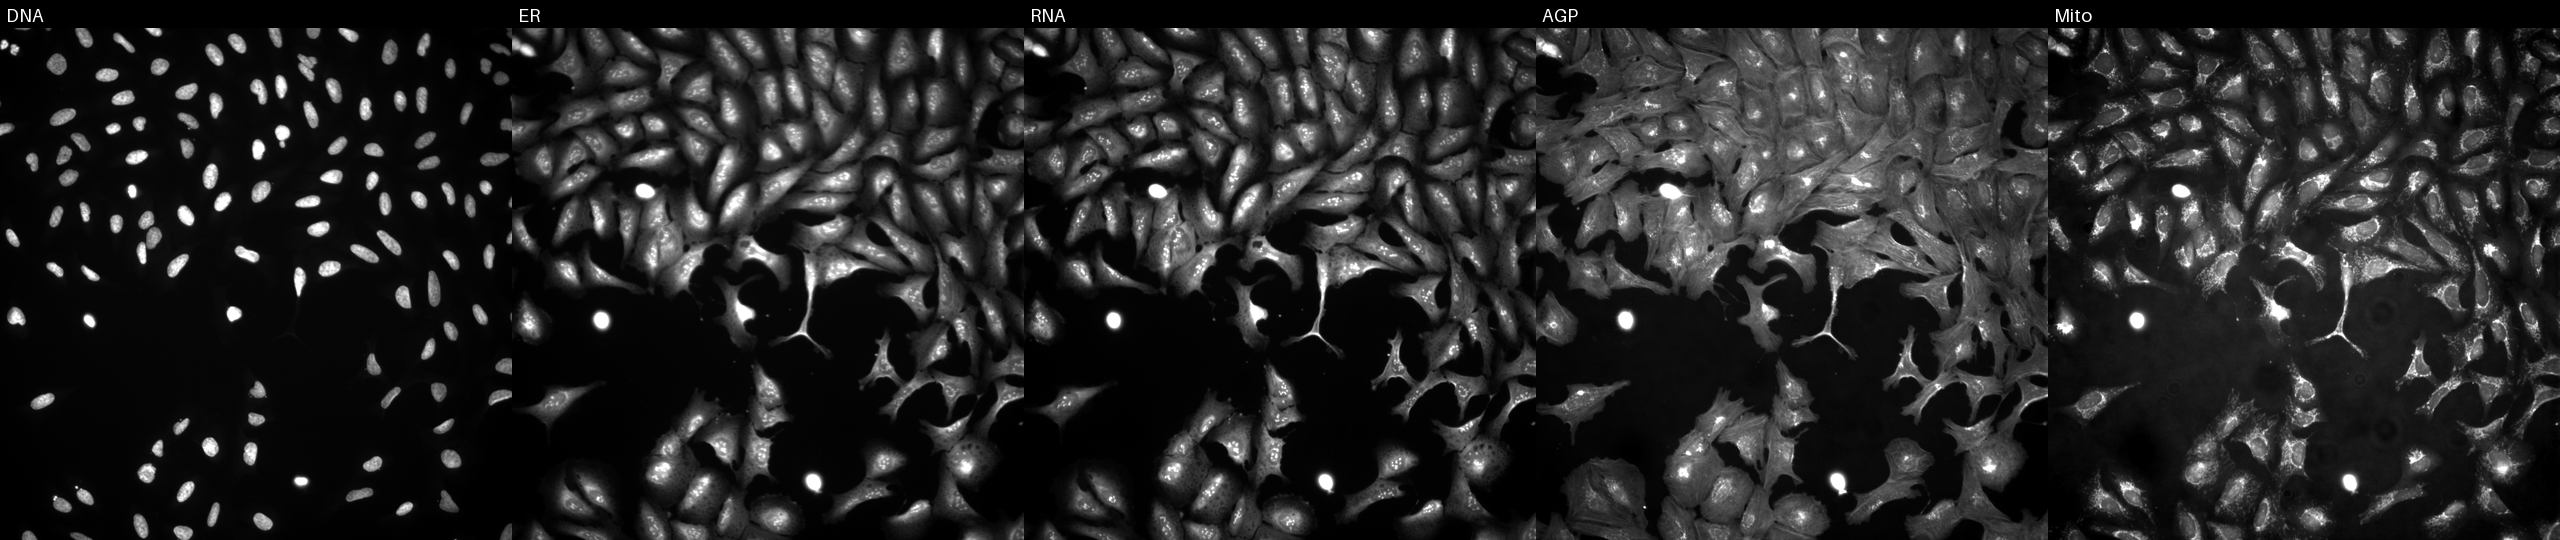
U2OS cells, Cell Painting assay, with HTR5A overexpressed (ORF). Channels (left→right): Hoechst 33342, concanavalin A, SYTO 14, phalloidin and WGA, MitoTracker. Each panel is percentile-stretched 16-bit fluorescence.